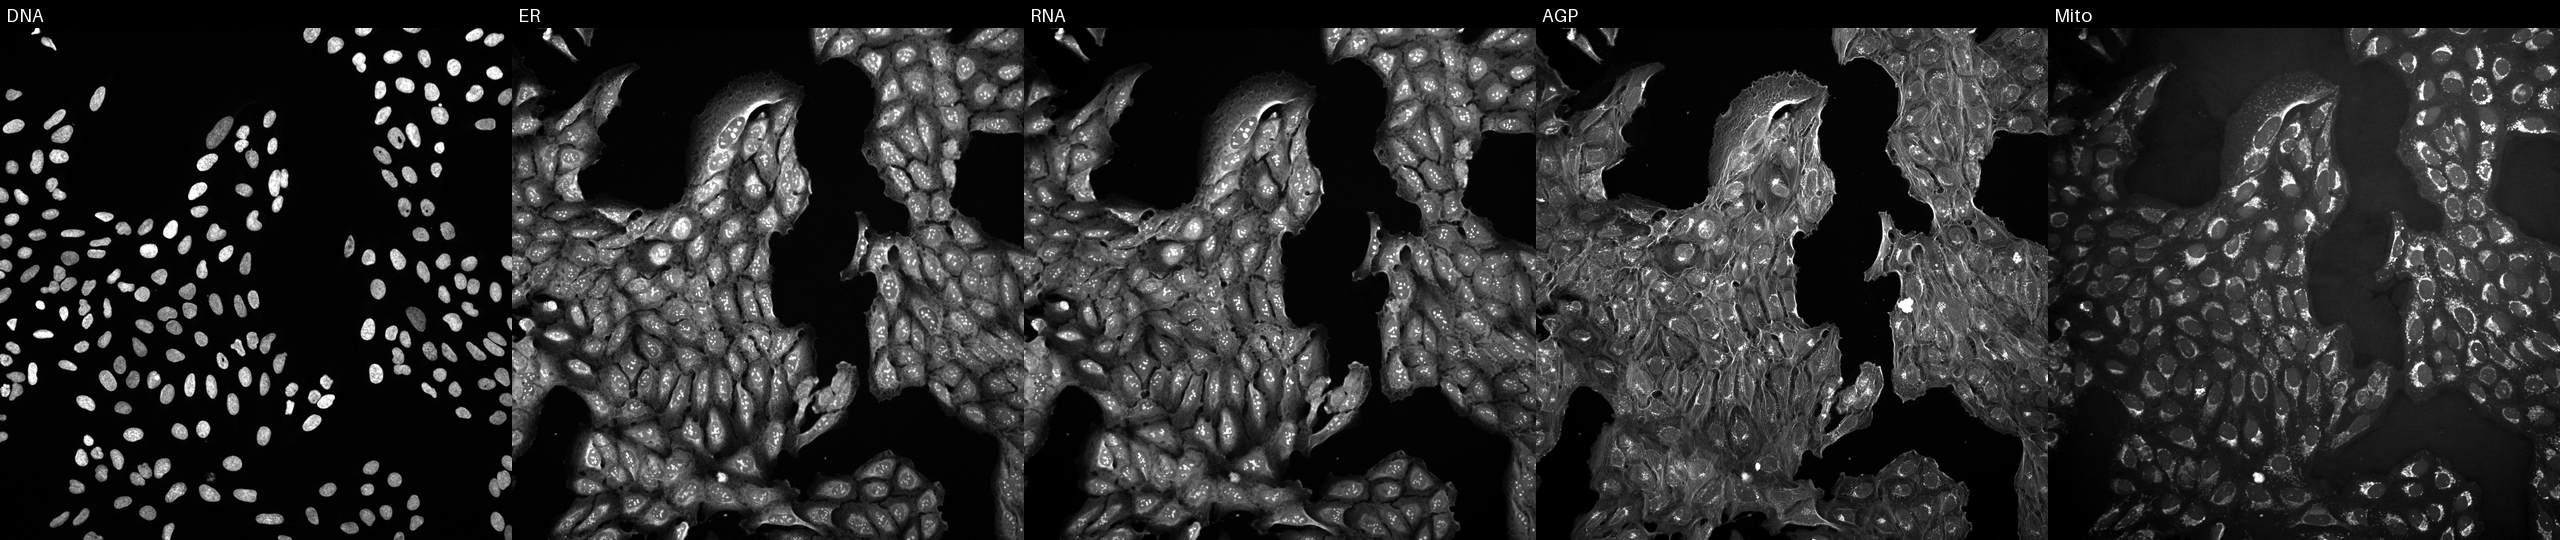
The five panels, left to right, show DNA, ER, RNA, AGP, and Mito. U2OS osteosarcoma cells exposed to a small-molecule compound (InChIKey BCELYKAJELIOAS-UHFFFAOYSA-N). Cell Painting assay, JUMP-CP dataset. Source 10, plate Dest210531-152149, well P11.